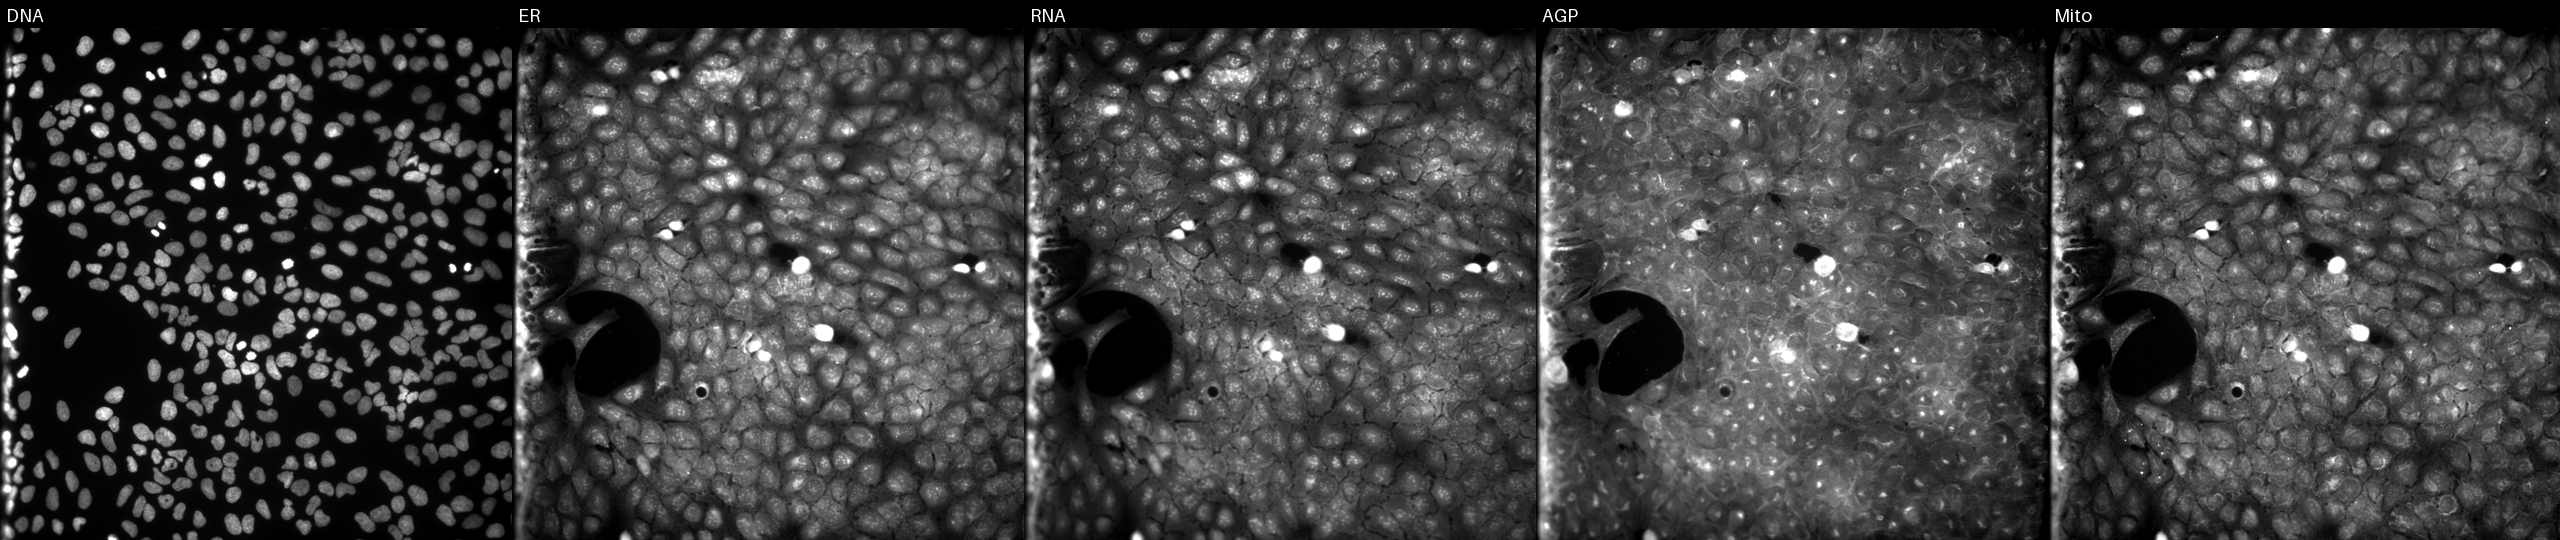
U2OS cells, Cell Painting assay, treated with a small-molecule compound (InChIKey CZOCOEBOCSNKST-UHFFFAOYSA-N). Channels (left→right): DNA (nuclei); ER (endoplasmic reticulum); RNA (nucleoli and cytoplasmic RNA); AGP (actin cytoskeleton, Golgi, and plasma membrane); Mito (mitochondria). Each panel is percentile-stretched 16-bit fluorescence. Source 9, plate GR00003382, well X08.